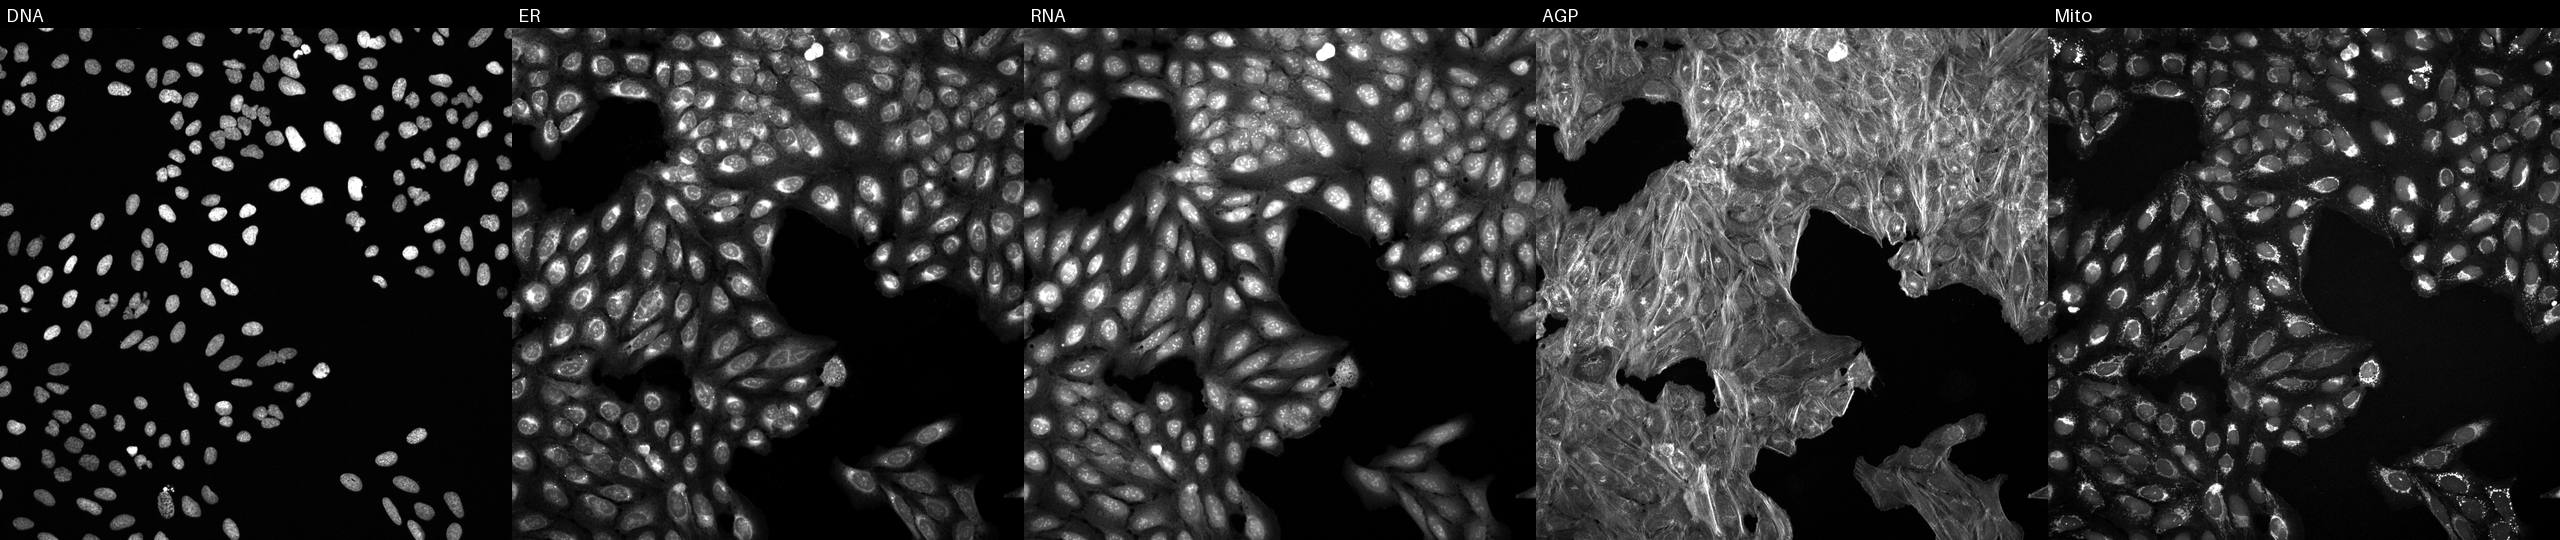
This image strip shows the five Cell Painting channels for a single field of U2OS cells treated with a small-molecule compound (JUMP id JCP2022_030152). The five panels, left to right, show DNA (nuclei); ER (endoplasmic reticulum); RNA (nucleoli and cytoplasmic RNA); AGP (actin cytoskeleton, Golgi, and plasma membrane); Mito (mitochondria). Source 6, plate 110000293082, well L15.